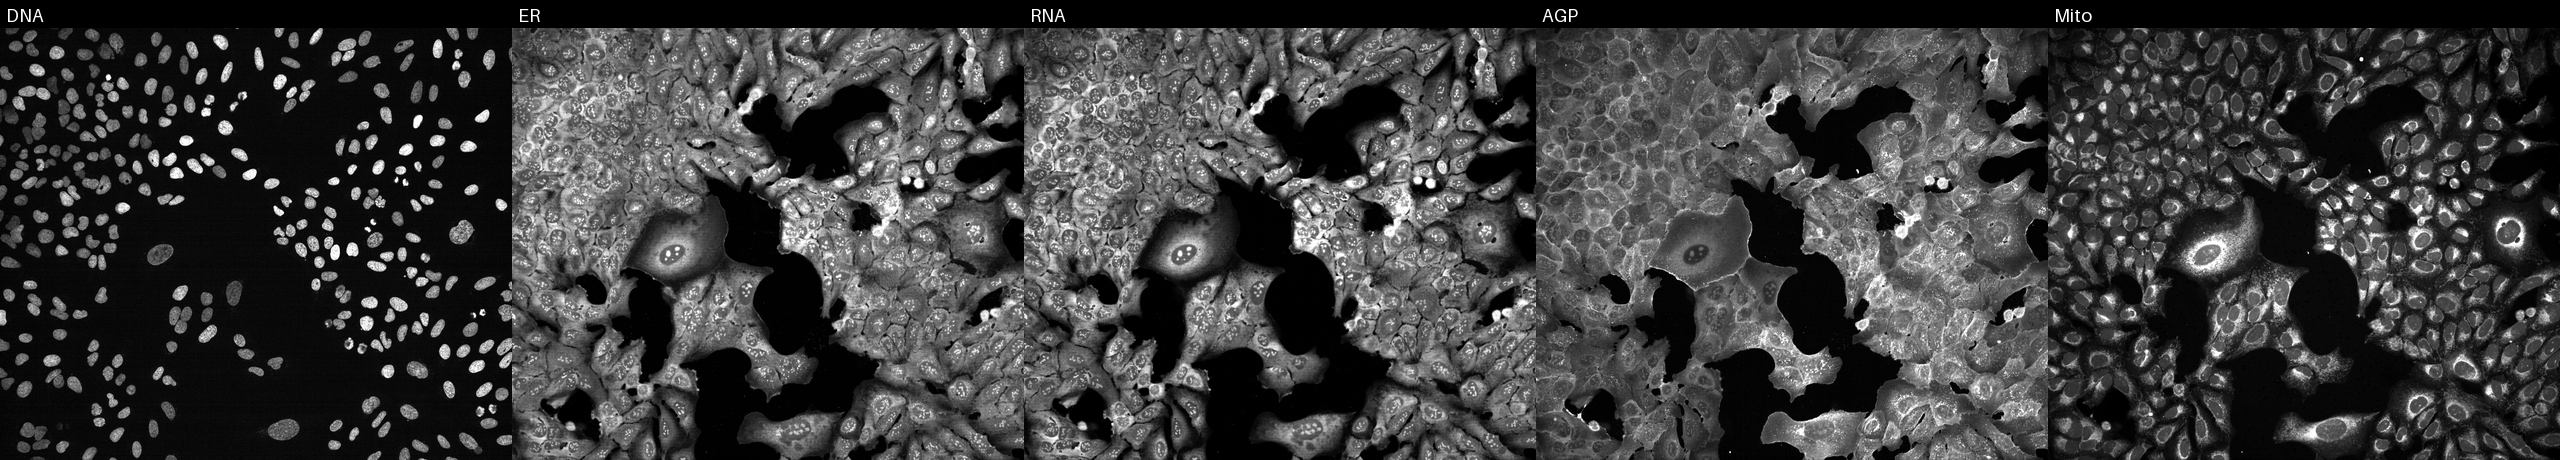
Panels show, left to right, Hoechst 33342, concanavalin A, SYTO 14, phalloidin and WGA, MitoTracker. U2OS osteosarcoma cells with RHBDF2 knocked out by CRISPR. Cell Painting assay, JUMP-CP dataset. Source 13, plate CP-CC9-R6-19, well C11.